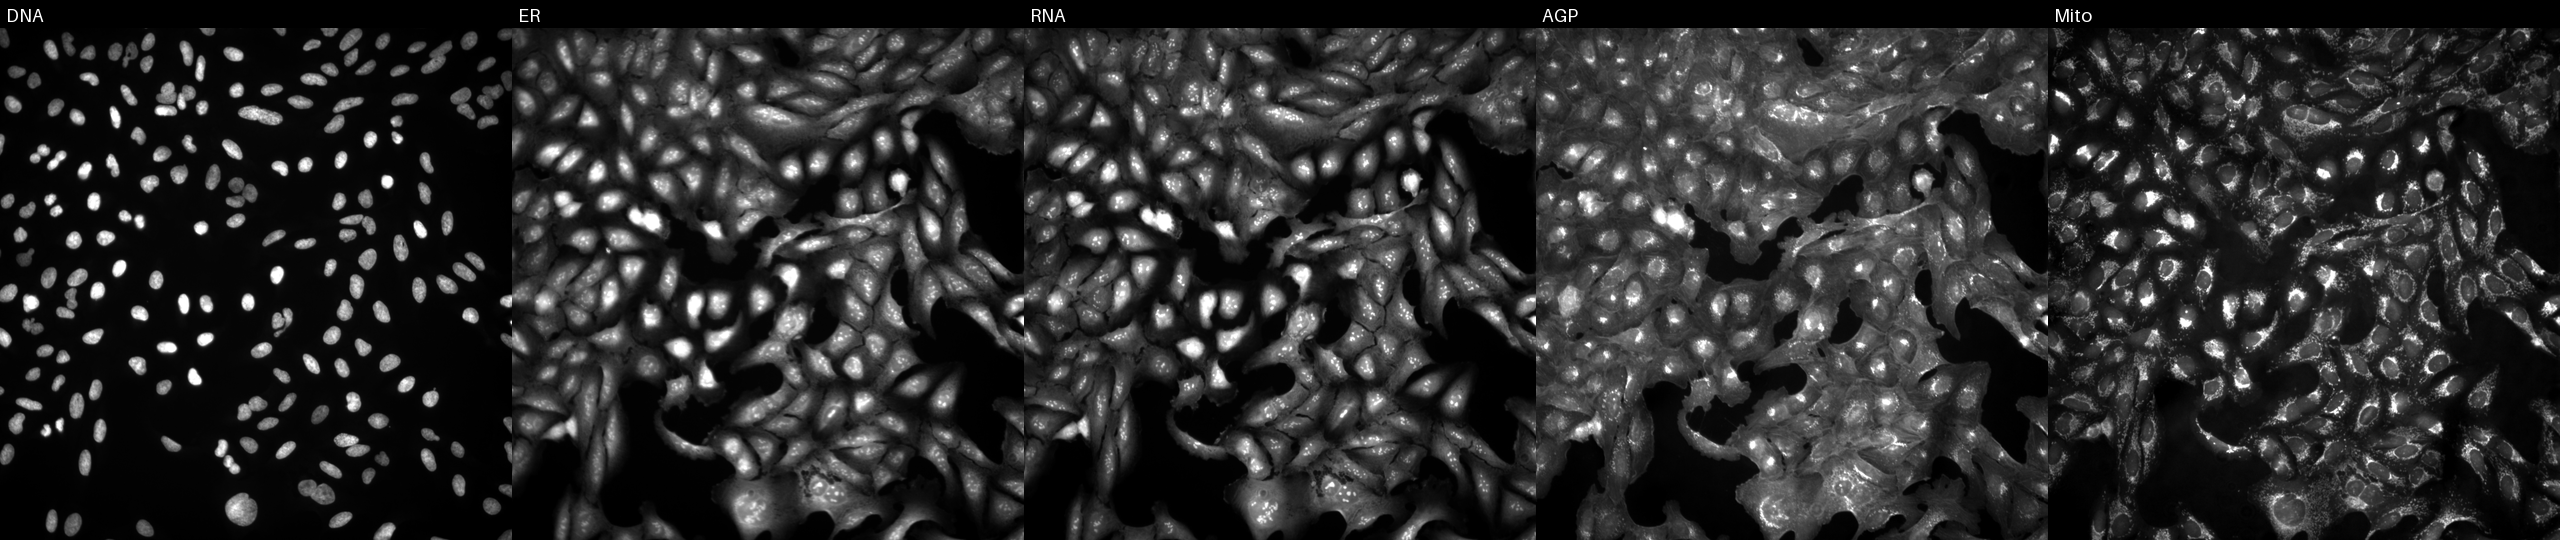
U2OS cells, Cell Painting assay, in an empty control well (no perturbation) (JUMP id JCP2022_999999). The five panels, left to right, show DNA, ER, RNA, AGP, and Mito. Each panel is percentile-stretched 16-bit fluorescence. Source 4, plate BR00123946, well G02.